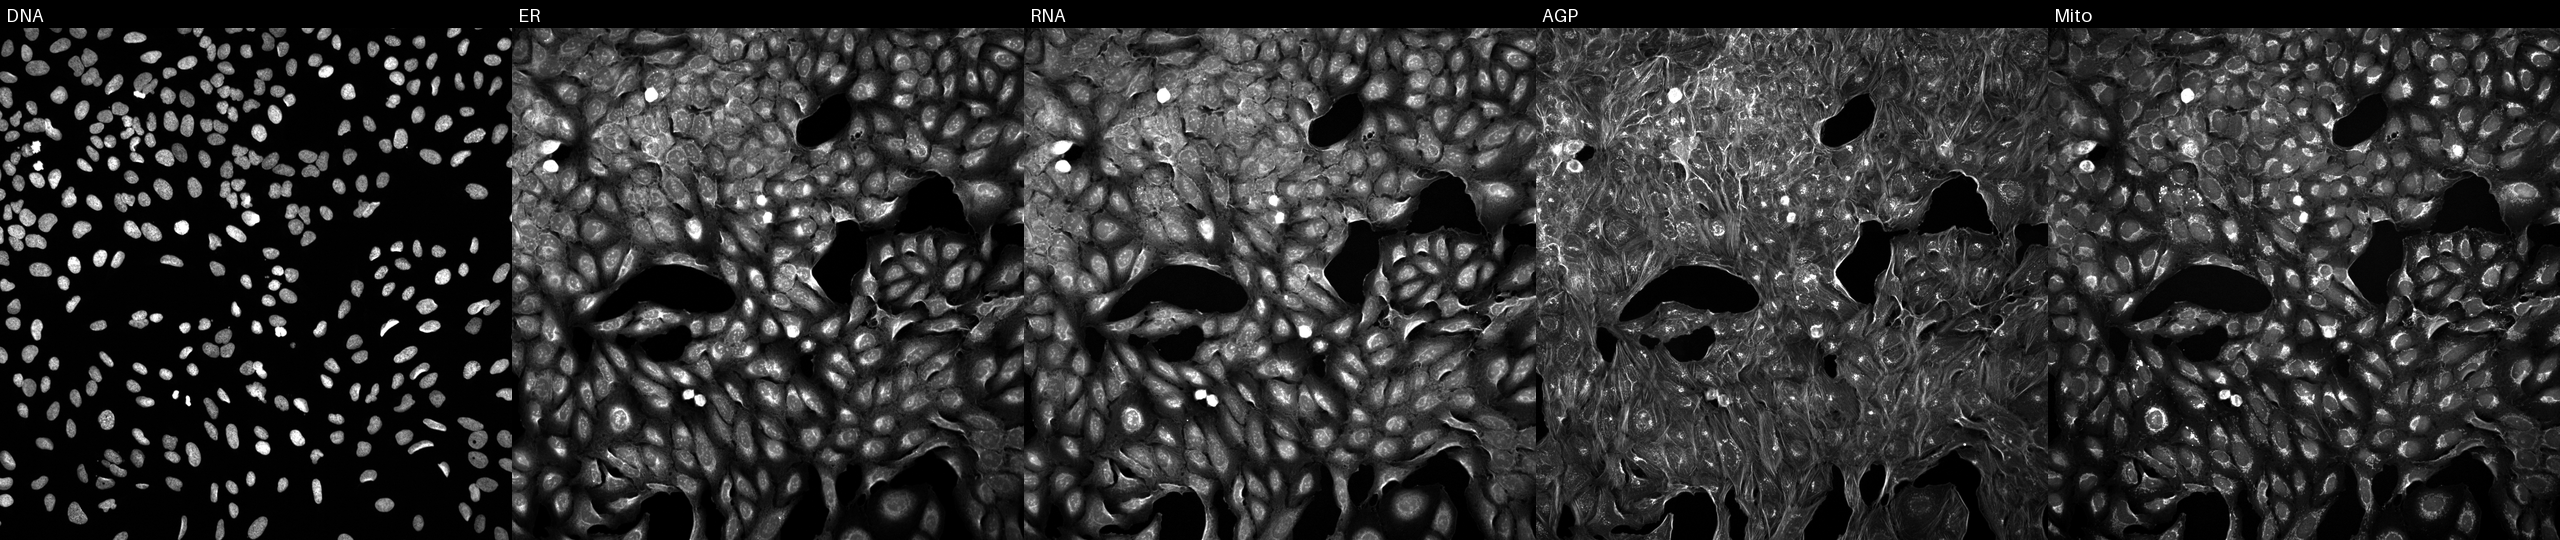
High-content fluorescence microscopy (Cell Painting). Cell line: U2OS. Perturbation: treated with a small-molecule compound (InChIKey NLSSUSRERAMBTA-UHFFFAOYSA-N). The five panels, left to right, show DNA (nuclei); ER (endoplasmic reticulum); RNA (nucleoli and cytoplasmic RNA); AGP (actin cytoskeleton, Golgi, and plasma membrane); Mito (mitochondria).